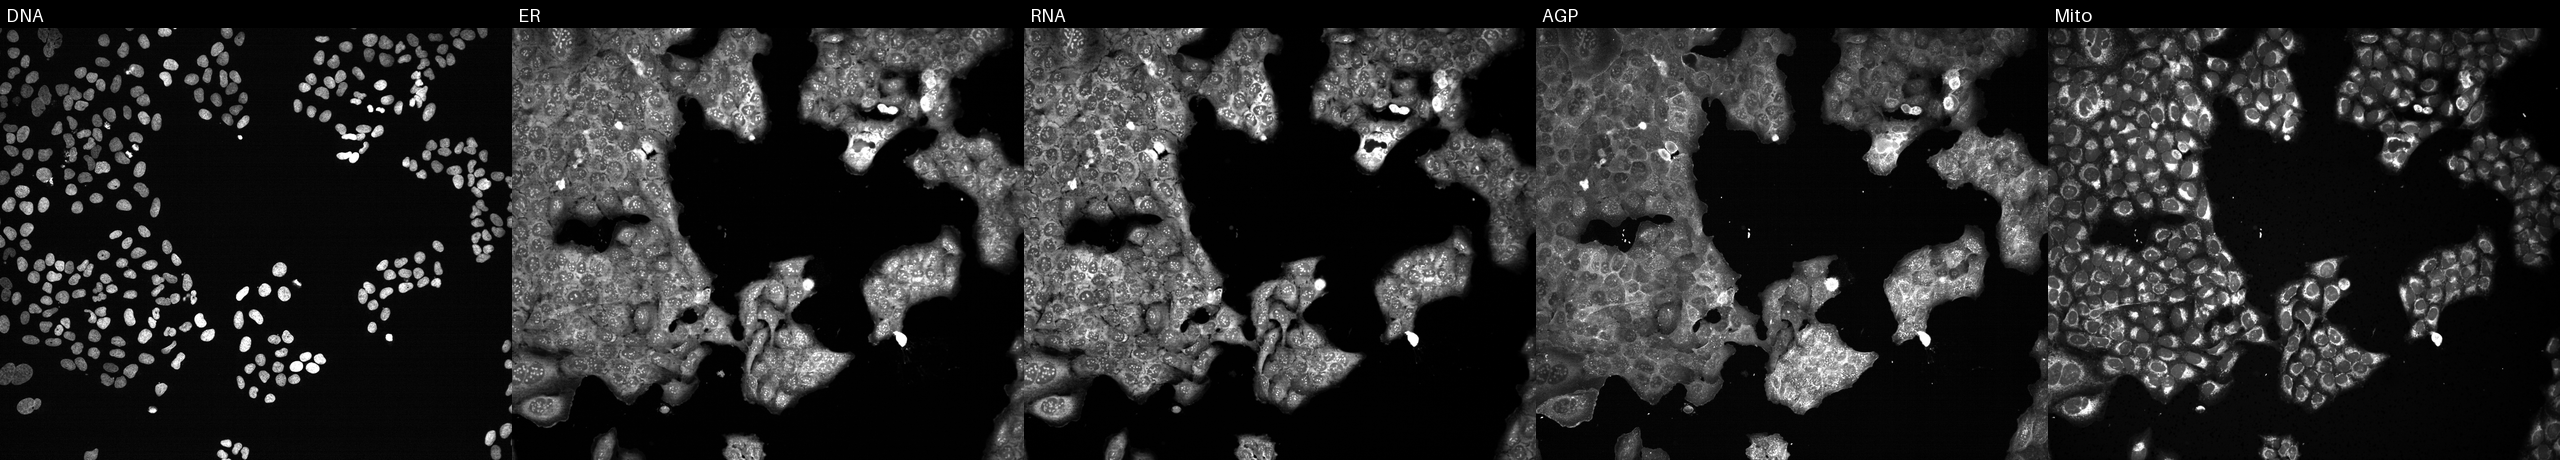
JUMP Cell Painting — CRISPR plate. U2OS cells exposed to the positive-control compound NVS-PAK1-1. The five panels, left to right, show Hoechst 33342, concanavalin A, SYTO 14, phalloidin and WGA, MitoTracker. Source 13, plate CP-CC9-R6-19, well N01.